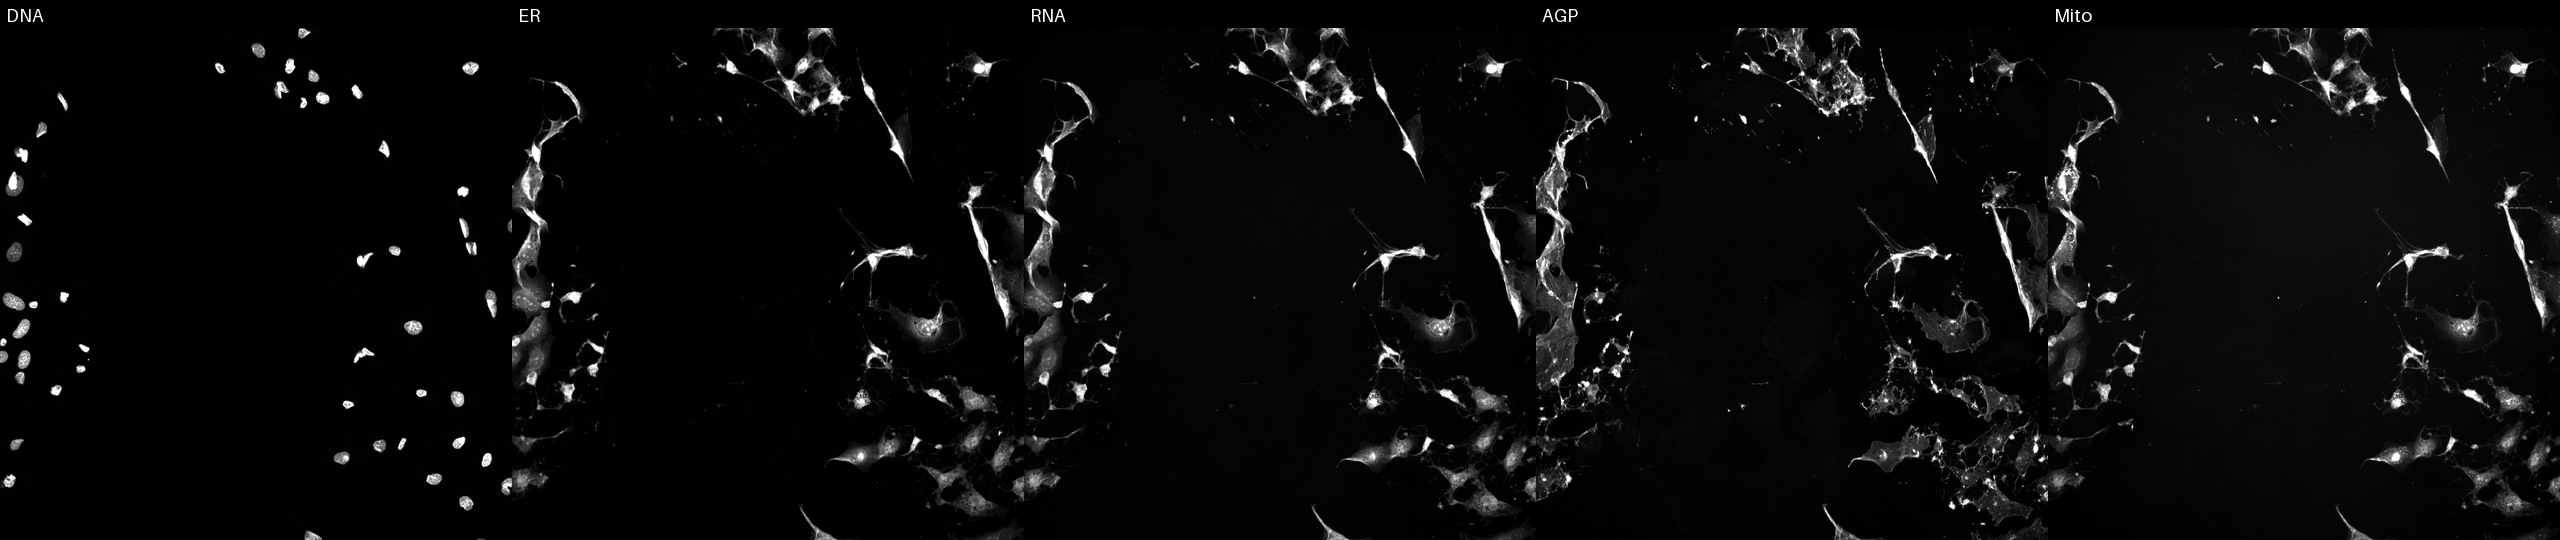
This image strip shows the five Cell Painting channels for a single field of U2OS cells treated with a small-molecule compound. Panels show, left to right, DNA, ER, RNA, AGP, and Mito.